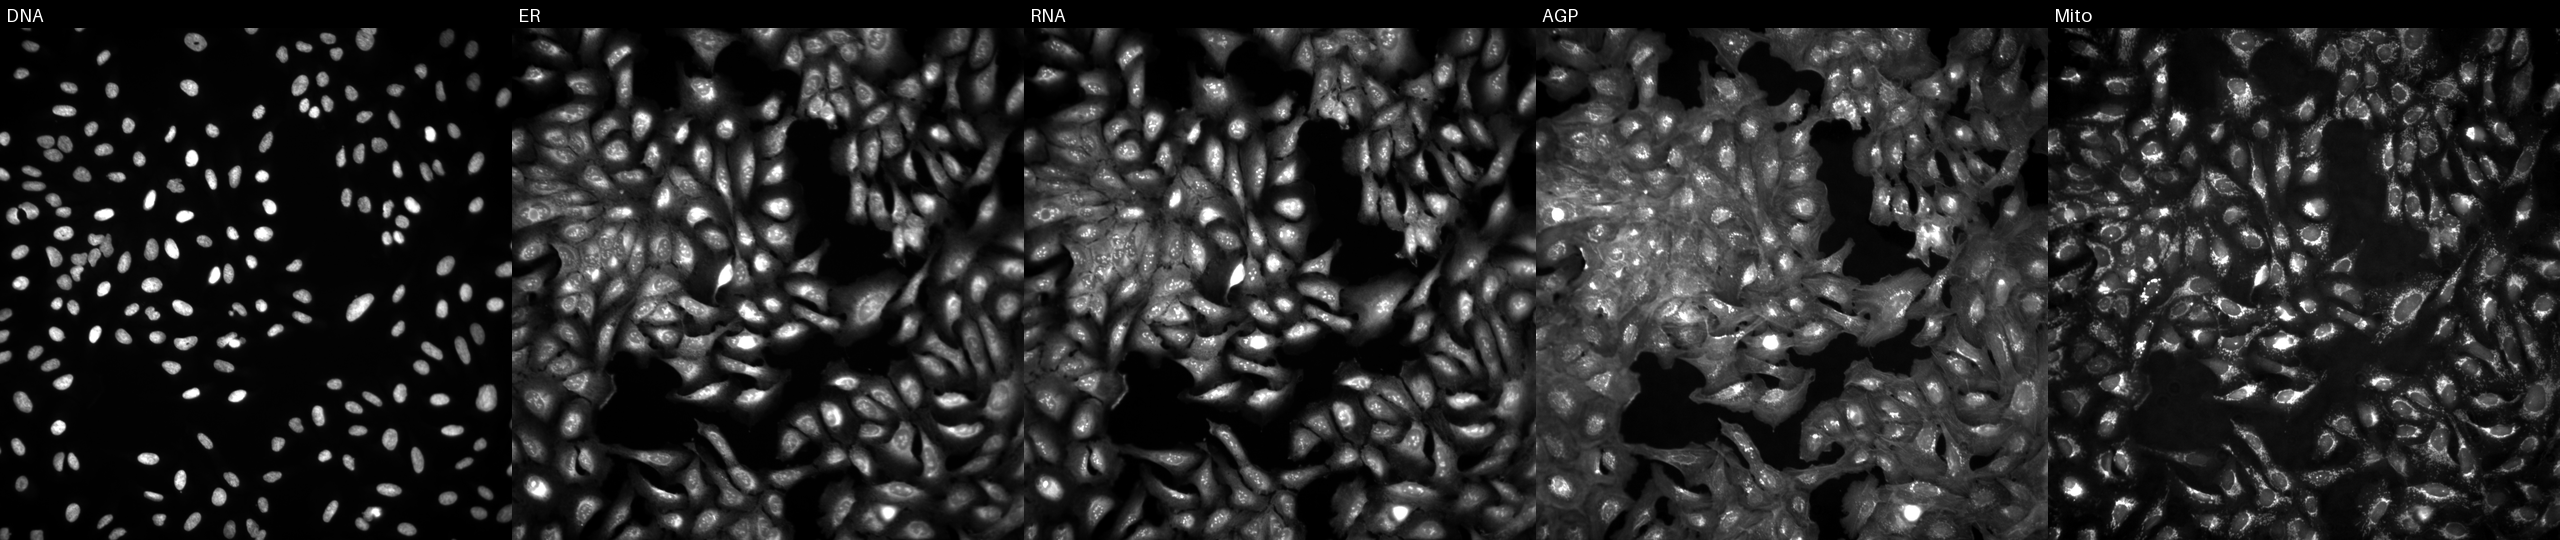
High-content fluorescence microscopy (Cell Painting). Cell line: U2OS. Perturbation: untreated (empty-well control). From left to right: DNA, ER, RNA, AGP, and Mito.